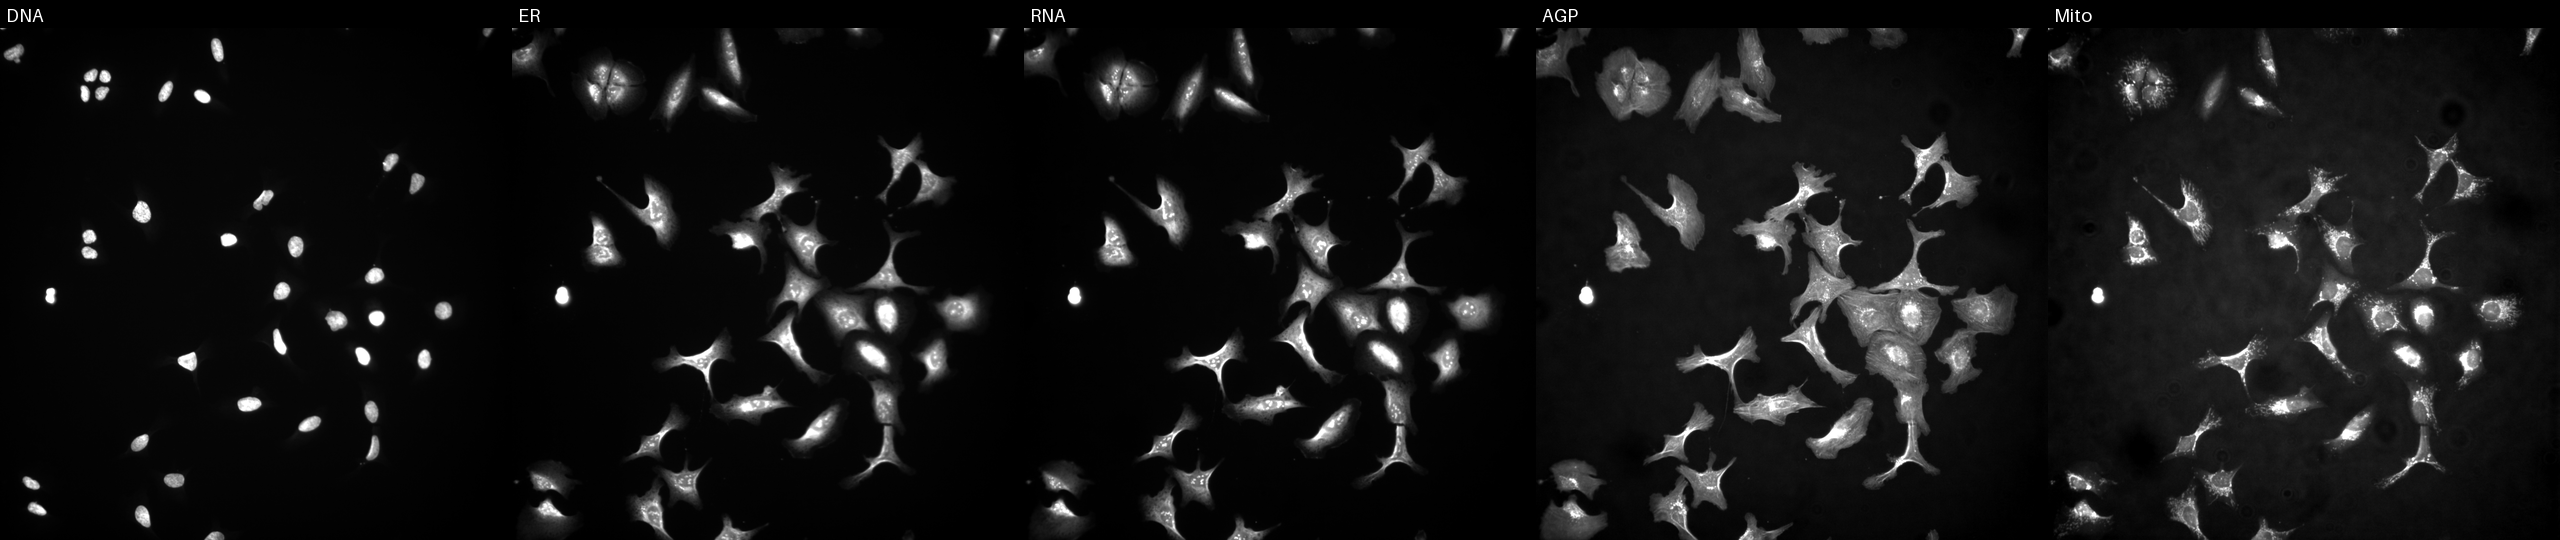
U2OS cells, Cell Painting assay, overexpressing CLIC2 via ORF transduction (JUMP id JCP2022_900298). Channels (left→right): DNA (nuclei); ER (endoplasmic reticulum); RNA (nucleoli and cytoplasmic RNA); AGP (actin cytoskeleton, Golgi, and plasma membrane); Mito (mitochondria). Each panel is percentile-stretched 16-bit fluorescence. Source 4, plate BR00124784, well I23.